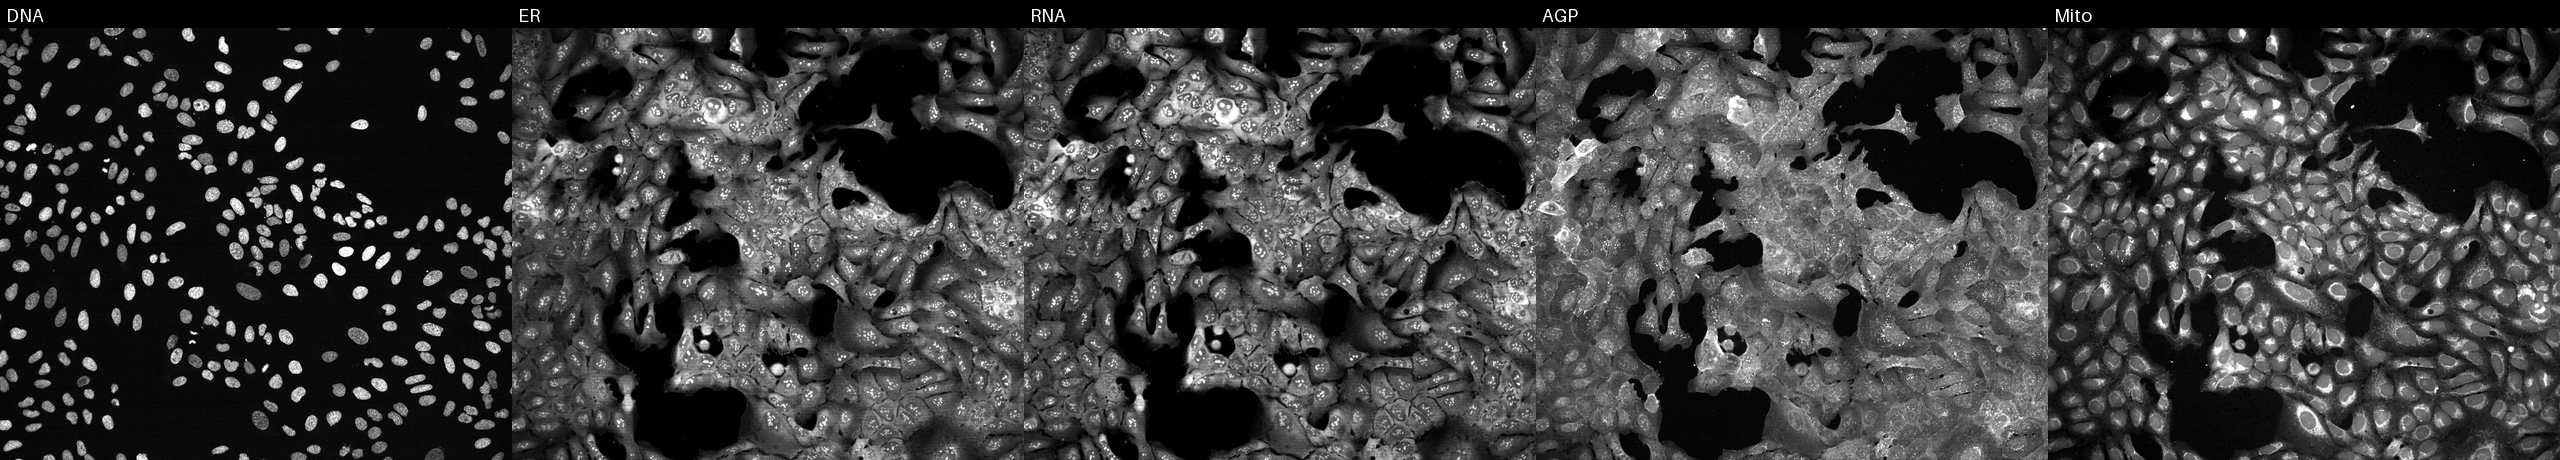
This image strip shows the five Cell Painting channels for a single field of U2OS cells following CRISPR knockout of RAB5B (JUMP id JCP2022_805781). From left to right: DNA (nuclei); ER (endoplasmic reticulum); RNA (nucleoli and cytoplasmic RNA); AGP (actin cytoskeleton, Golgi, and plasma membrane); Mito (mitochondria). Source 13, plate CP-CC9-R5-01, well H10.